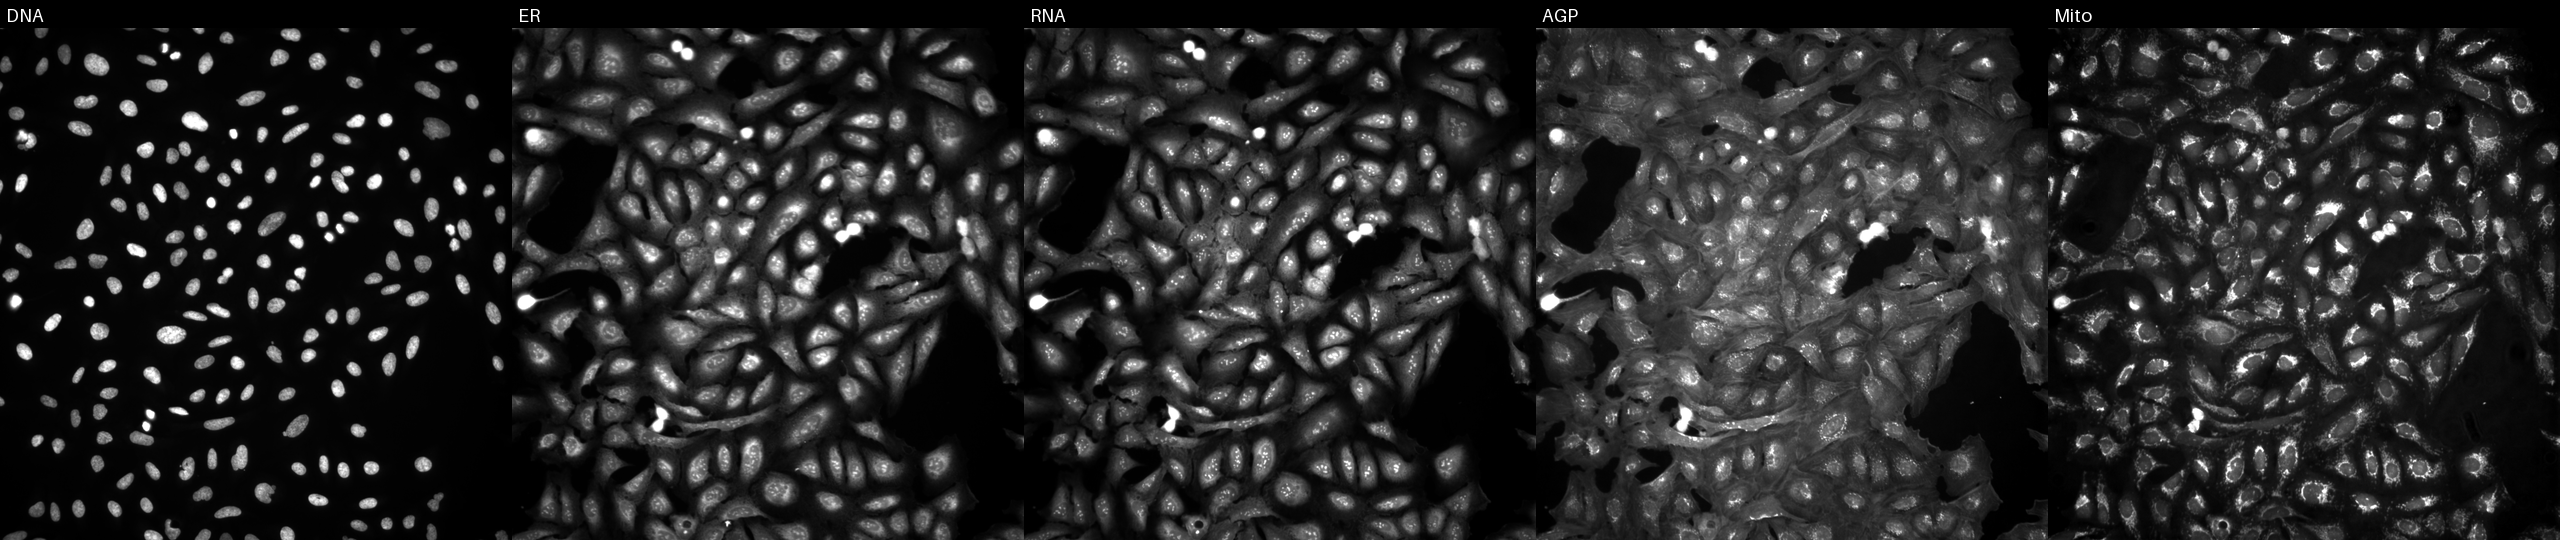
JUMP Cell Painting — ORF plate. U2OS cells in an empty control well (no perturbation). From left to right: Hoechst 33342, concanavalin A, SYTO 14, phalloidin and WGA, MitoTracker.